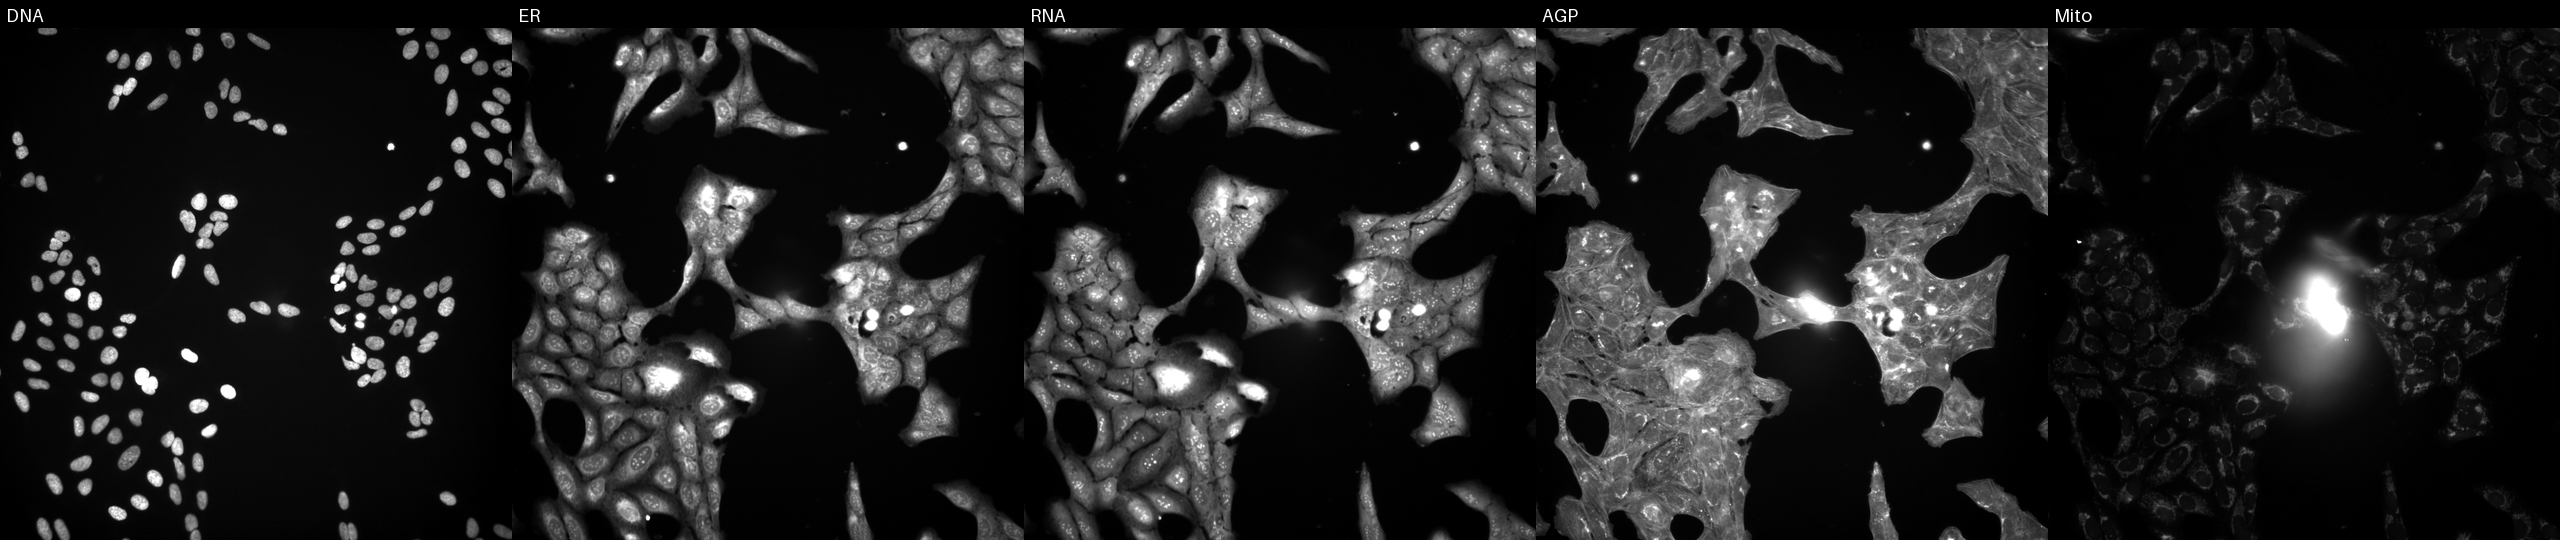
High-content fluorescence microscopy (Cell Painting). Cell line: U2OS. Perturbation: treated with a small-molecule compound (InChIKey CUIHSIWYWATEQL-UHFFFAOYSA-N) (JUMP id JCP2022_013455). From left to right: DNA (nuclei); ER (endoplasmic reticulum); RNA (nucleoli and cytoplasmic RNA); AGP (actin cytoskeleton, Golgi, and plasma membrane); Mito (mitochondria). Source 3, plate JCPQC051, well I17.